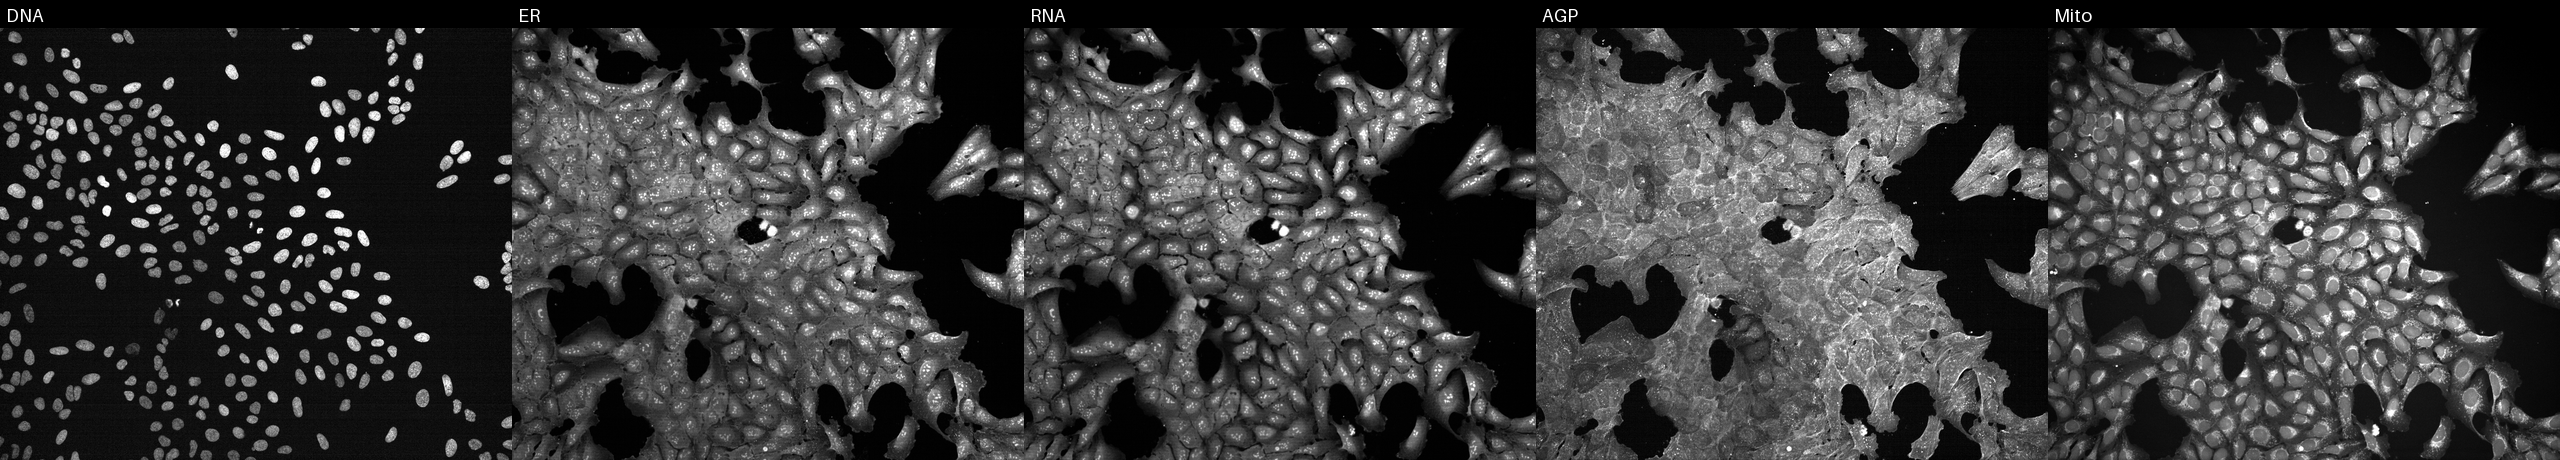
This image strip shows the five Cell Painting channels for a single field of U2OS cells treated with a small-molecule compound (InChIKey ONIBWKKTOPOVIA-UHFFFAOYSA-N). Panels show, left to right, Hoechst 33342, concanavalin A, SYTO 14, phalloidin and WGA, MitoTracker.